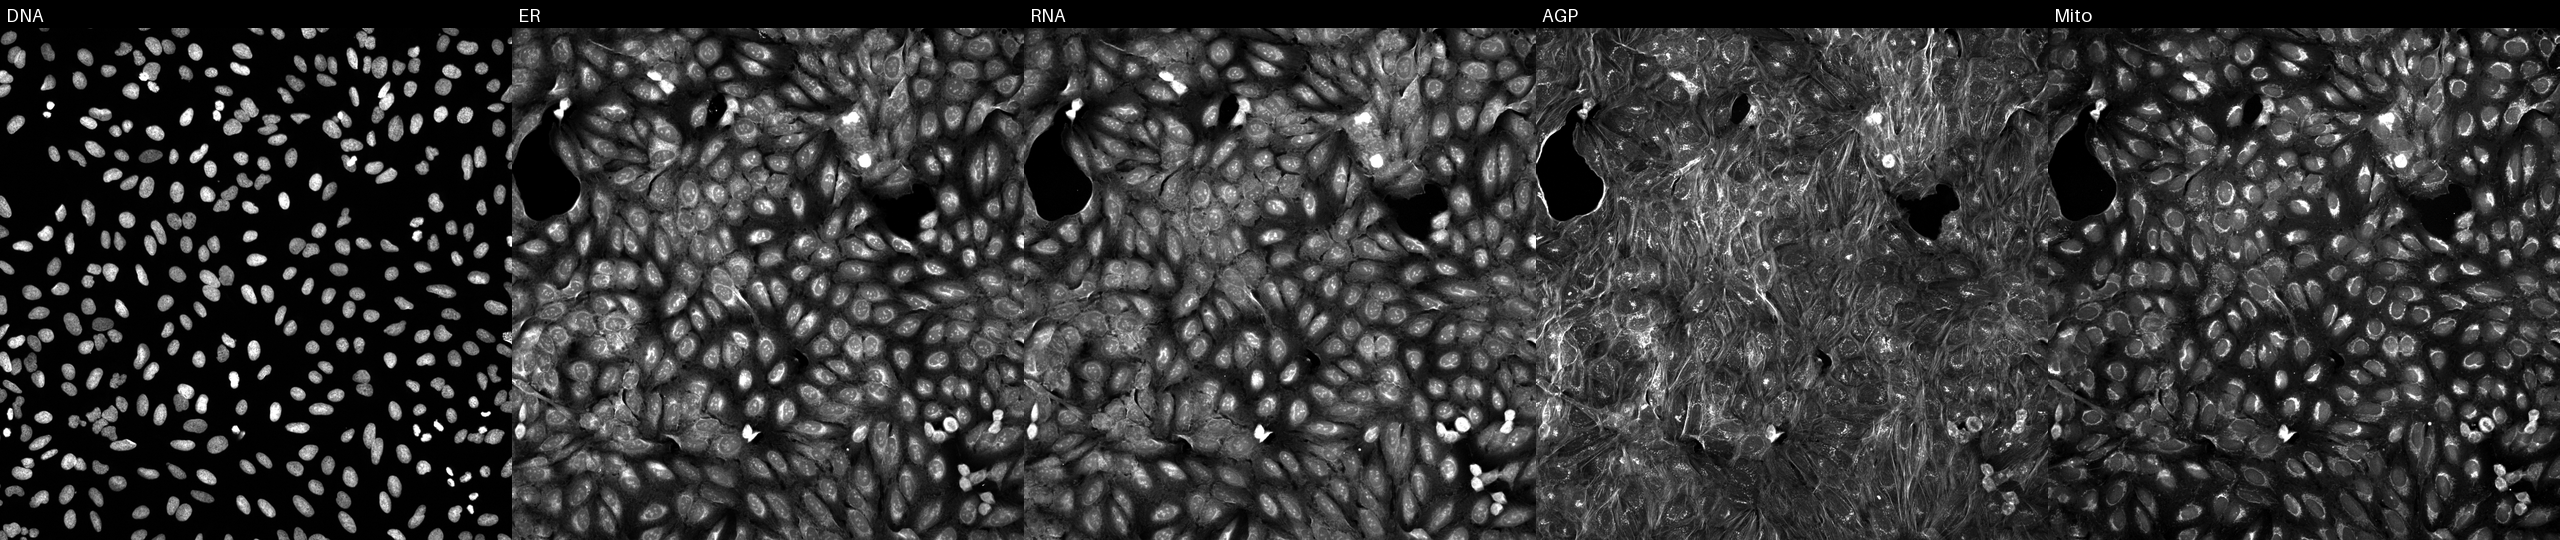
From left to right: DNA (nuclei); ER (endoplasmic reticulum); RNA (nucleoli and cytoplasmic RNA); AGP (actin cytoskeleton, Golgi, and plasma membrane); Mito (mitochondria). U2OS osteosarcoma cells exposed to DMSO alone as a negative control (JUMP id JCP2022_033924). Cell Painting assay, JUMP-CP dataset.